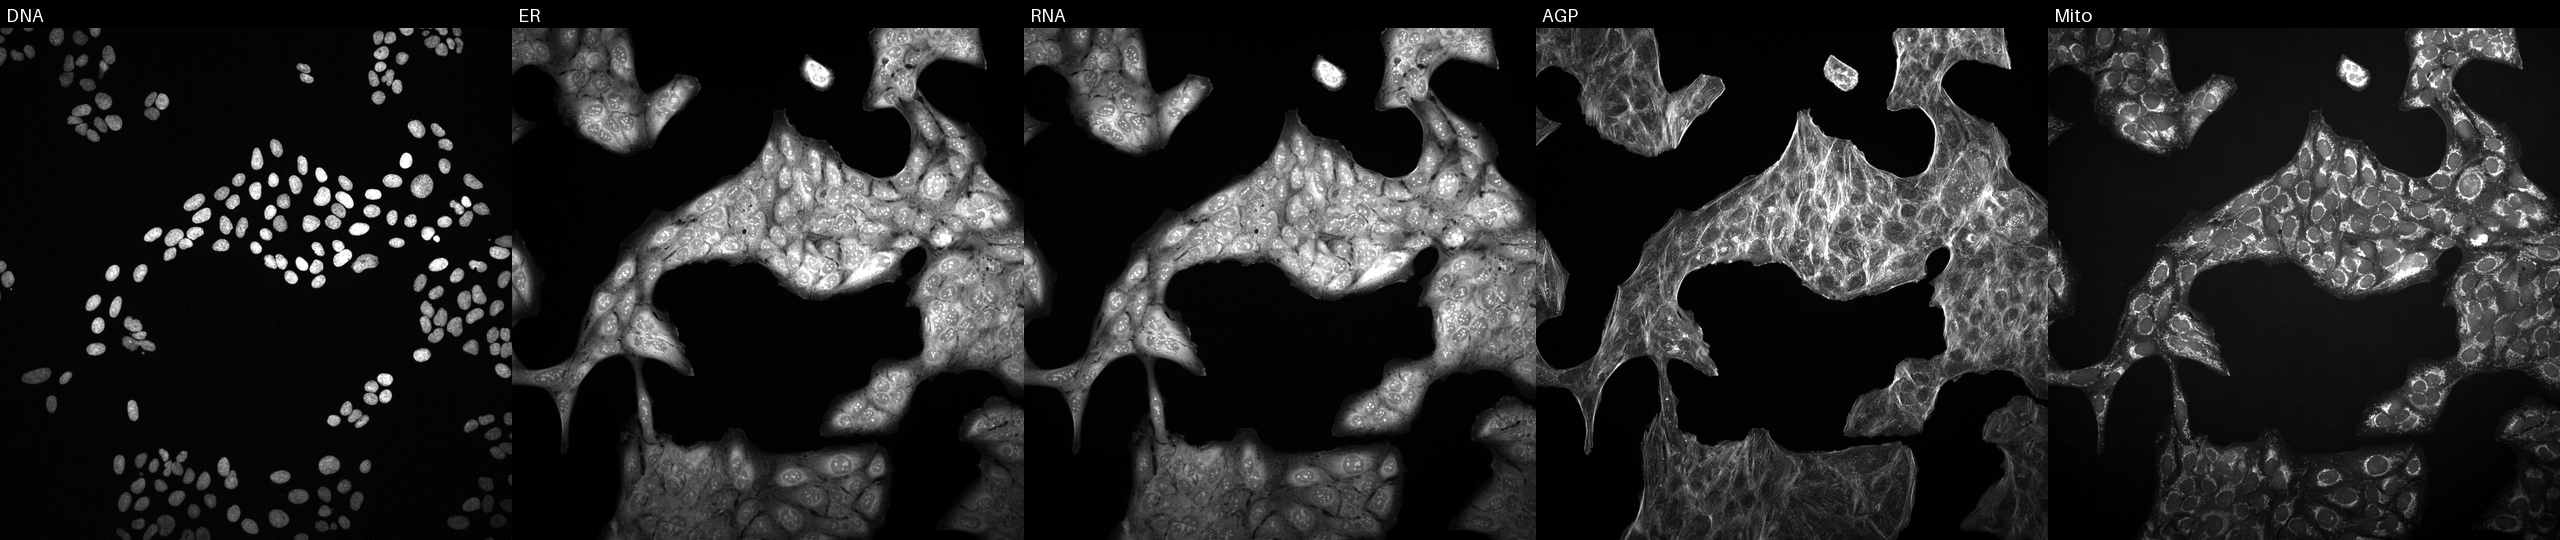
JUMP Cell Painting — TARGET2 plate. U2OS cells exposed to the positive-control compound LY2109761. From left to right: DNA (nuclei); ER (endoplasmic reticulum); RNA (nucleoli and cytoplasmic RNA); AGP (actin cytoskeleton, Golgi, and plasma membrane); Mito (mitochondria).